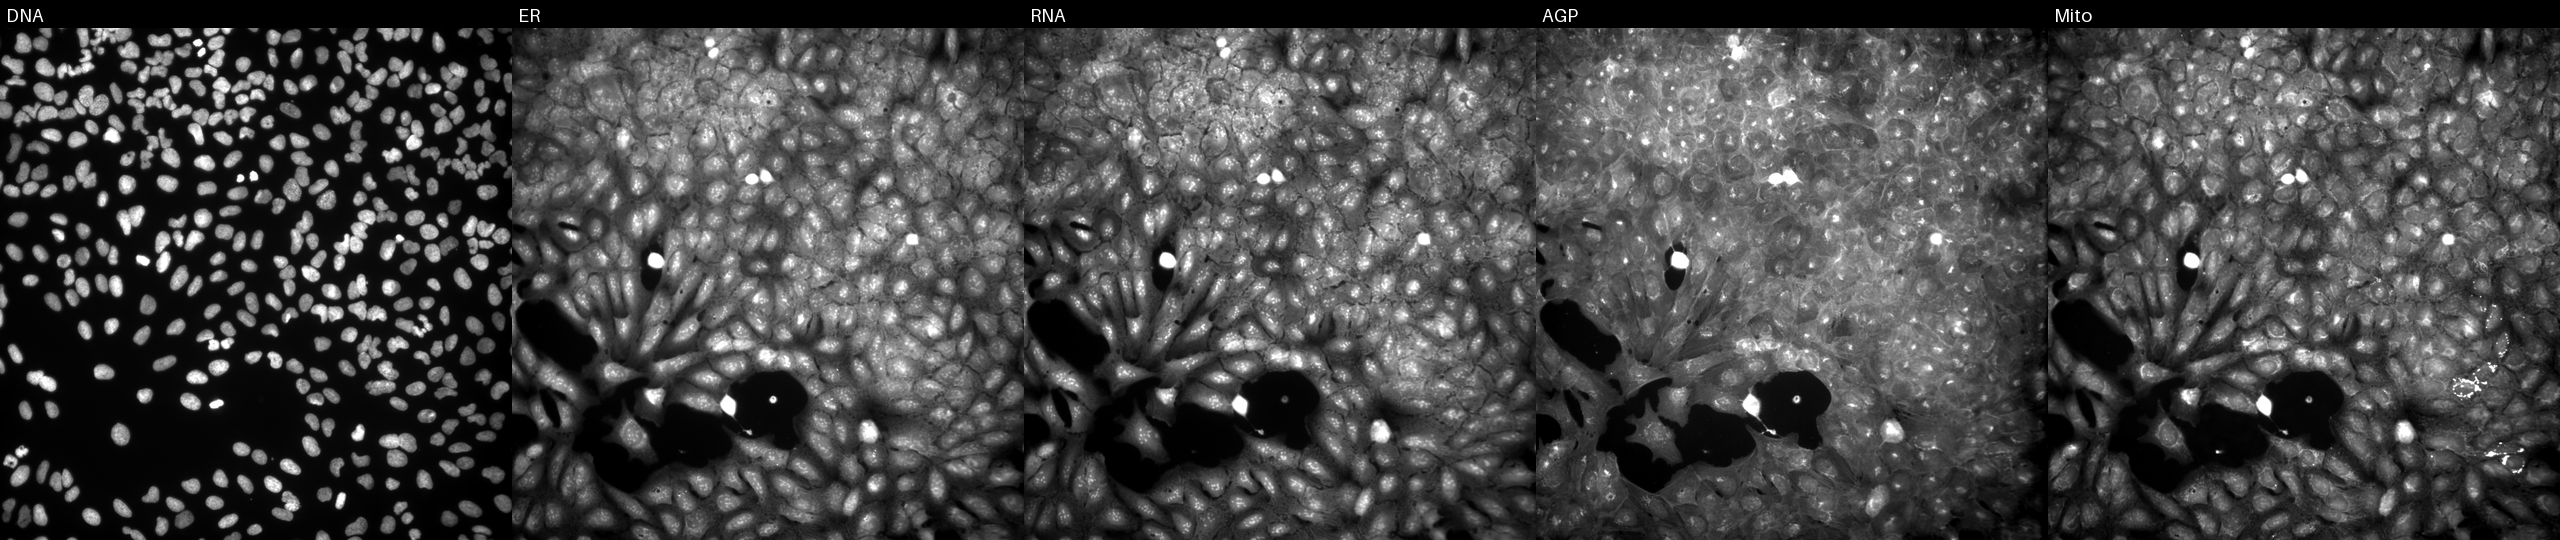
Five-channel Cell Painting image of U2OS cells treated with a small-molecule compound (InChIKey RUDKMYZVMSRQMB-UHFFFAOYSA-N) (JUMP id JCP2022_080758). Channels (left→right): Hoechst 33342, concanavalin A, SYTO 14, phalloidin and WGA, MitoTracker.